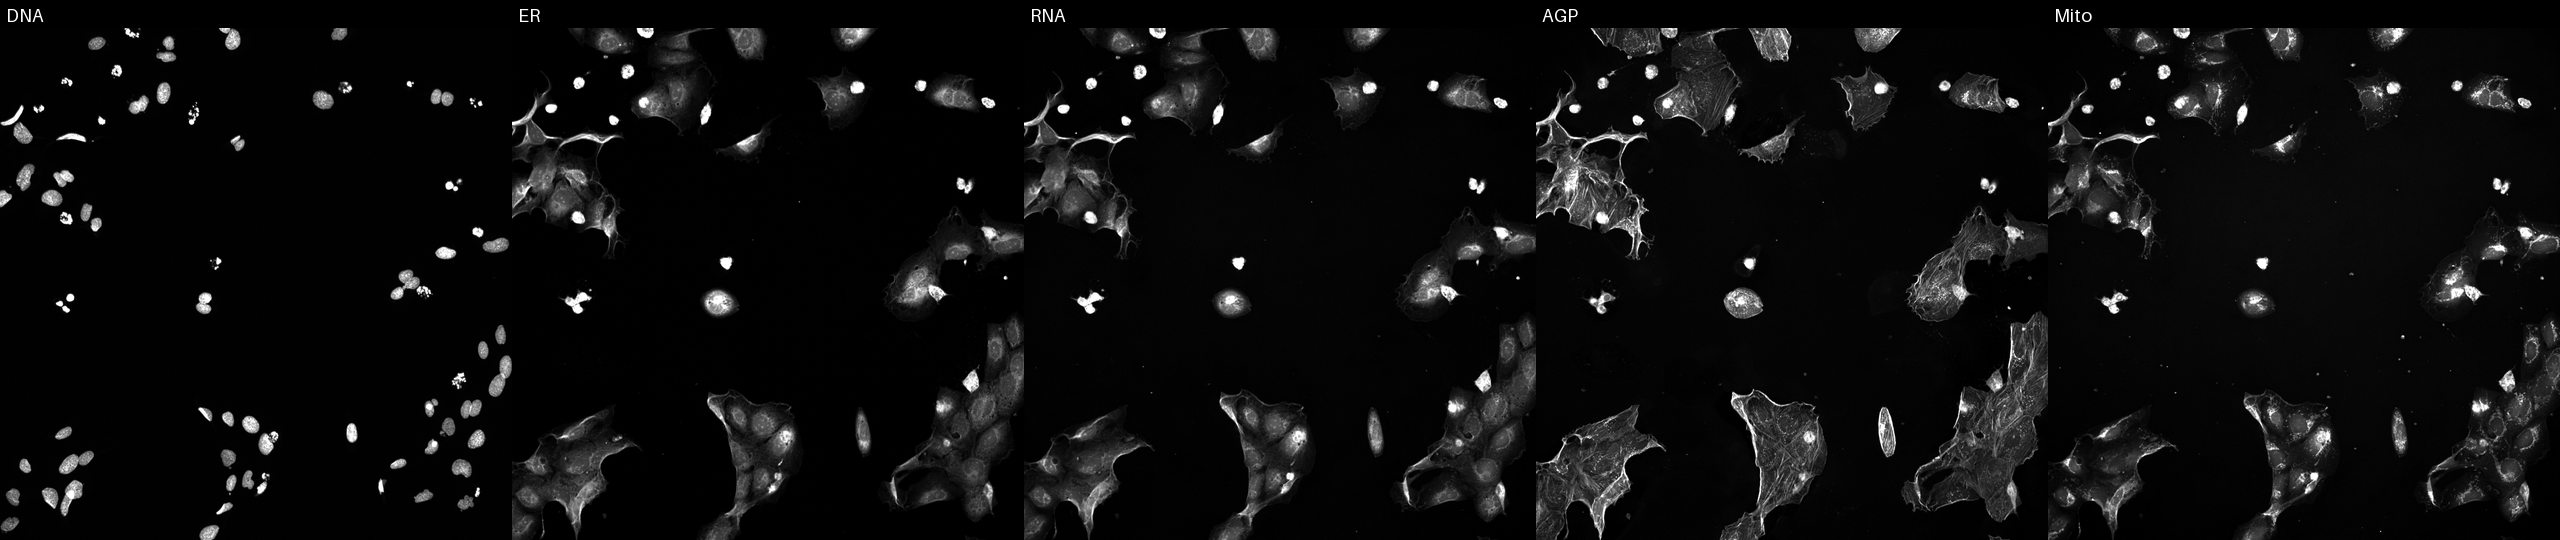
U2OS cells, Cell Painting assay, treated with a small-molecule compound (JUMP id JCP2022_080920). The five panels, left to right, show DNA (nuclei); ER (endoplasmic reticulum); RNA (nucleoli and cytoplasmic RNA); AGP (actin cytoskeleton, Golgi, and plasma membrane); Mito (mitochondria). Each panel is percentile-stretched 16-bit fluorescence. Source 5, plate ACPJUM032, well L22.